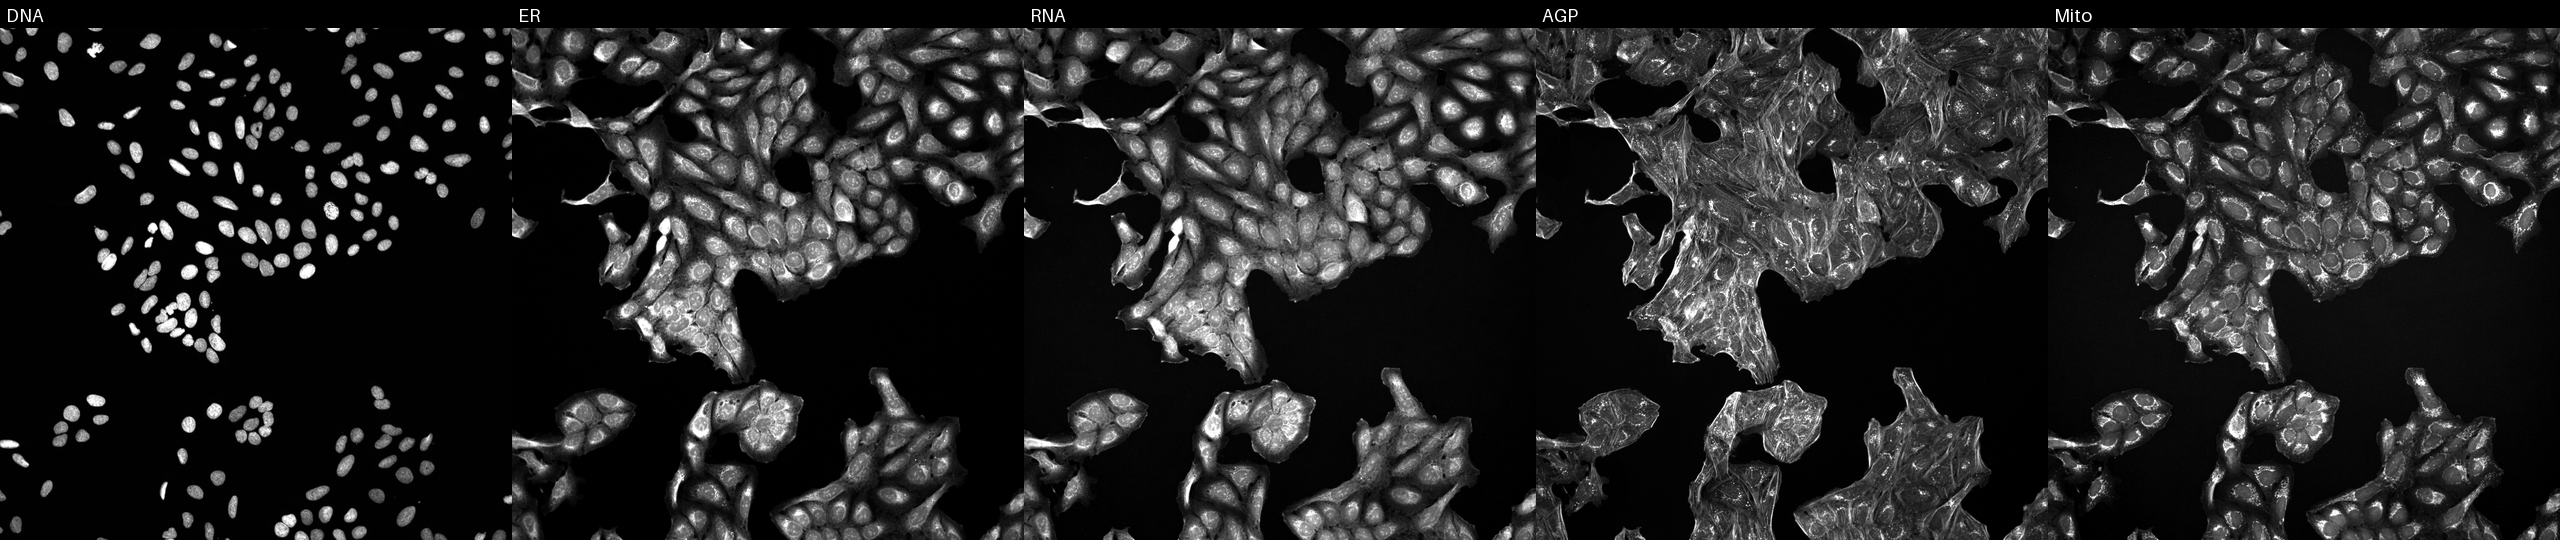
This image strip shows the five Cell Painting channels for a single field of U2OS cells perturbed with a small-molecule compound (InChIKey DMWVGXGXHPOEPT-UHFFFAOYSA-N). From left to right: Hoechst 33342, concanavalin A, SYTO 14, phalloidin and WGA, MitoTracker.